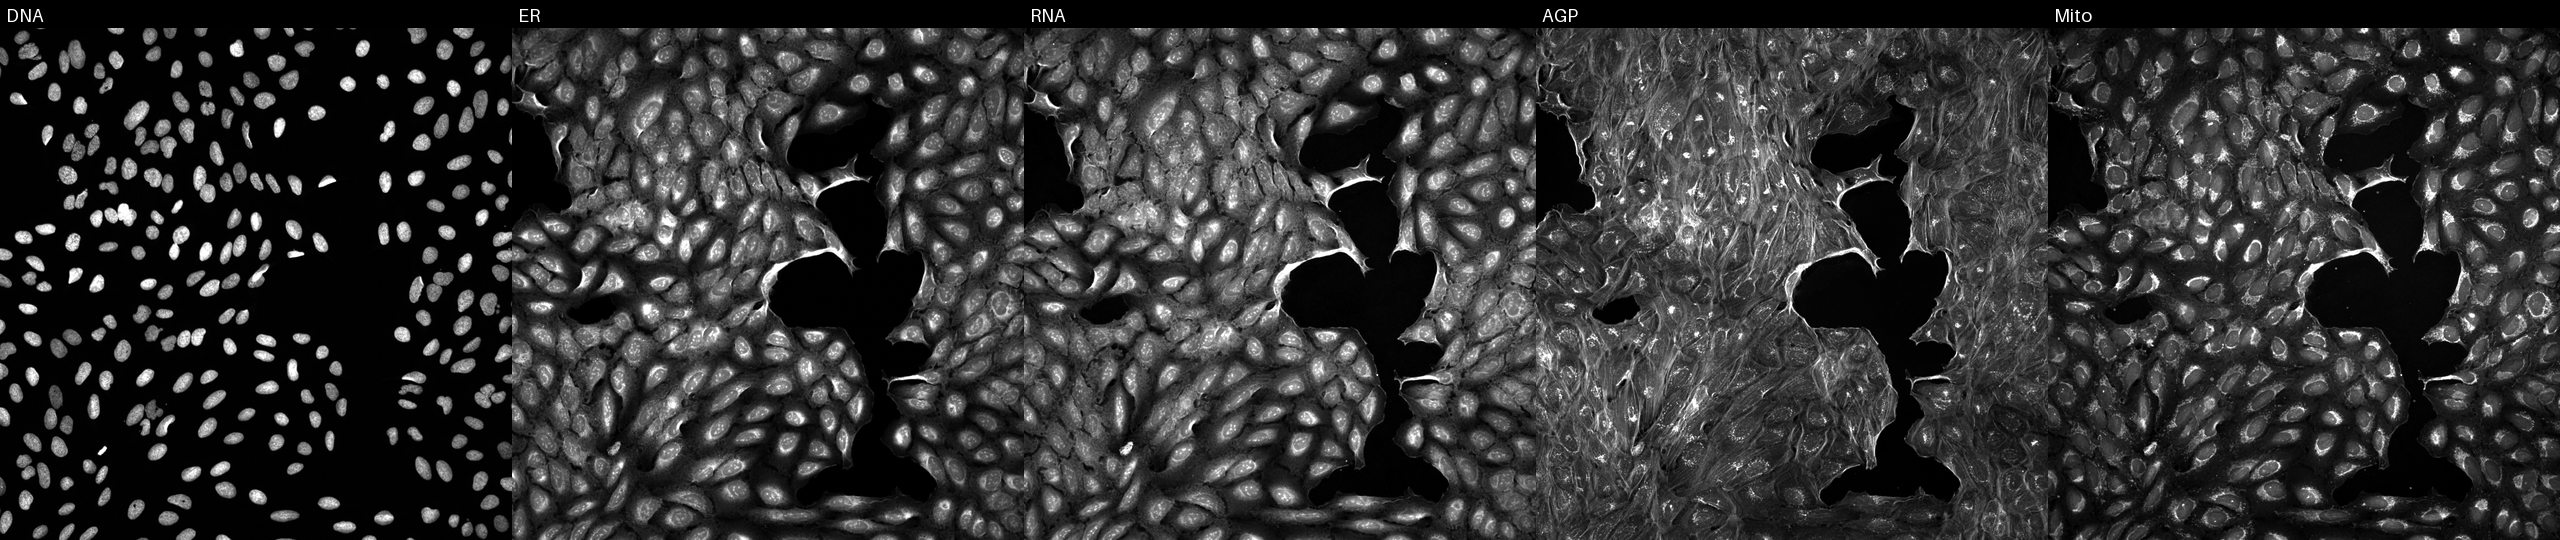
JUMP Cell Painting — TARGET2 plate. U2OS cells treated with DMSO vehicle only (negative control) (JUMP id JCP2022_033924). Channels (left→right): DNA (nuclei); ER (endoplasmic reticulum); RNA (nucleoli and cytoplasmic RNA); AGP (actin cytoskeleton, Golgi, and plasma membrane); Mito (mitochondria). Source 5, plate ACPJUM032, well K07.